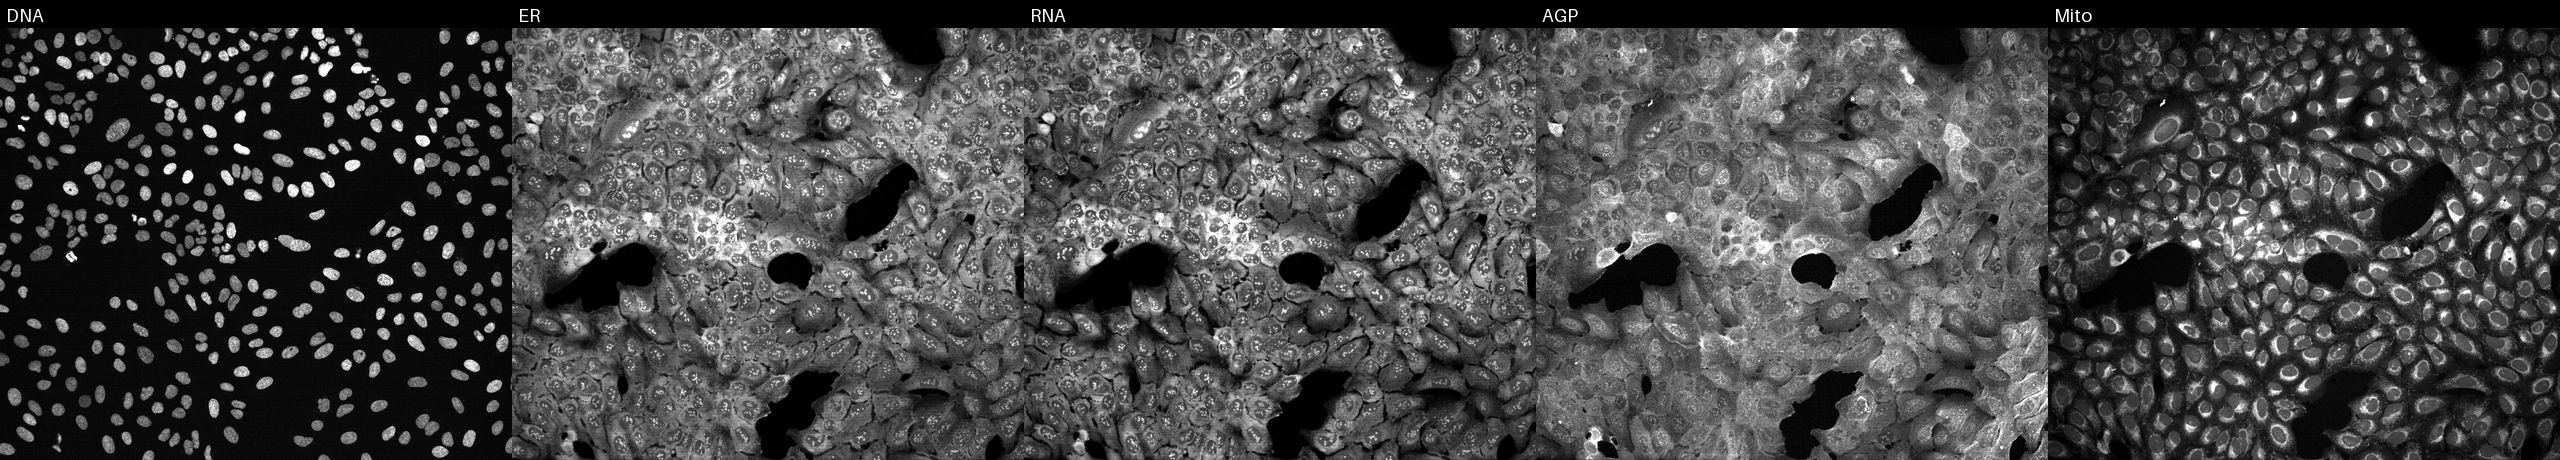
High-content fluorescence microscopy (Cell Painting). Cell line: U2OS. Perturbation: with CD163 knocked out by CRISPR (JUMP id JCP2022_801146). Panels show, left to right, DNA, ER, RNA, AGP, and Mito.